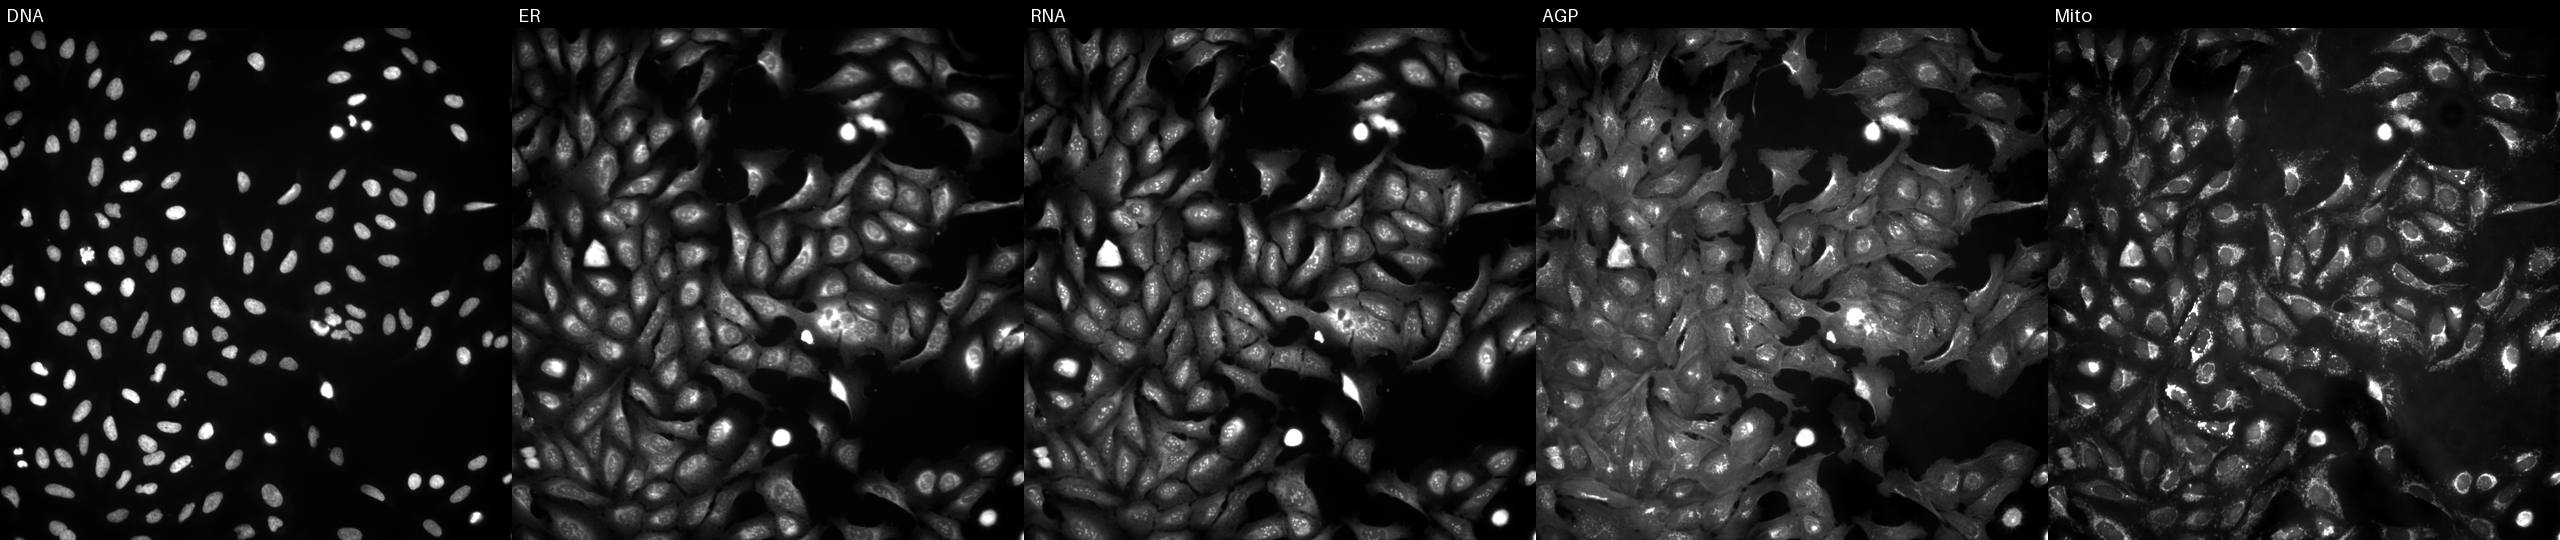
Five-channel Cell Painting image of U2OS cells expressing LUCIFERASE (ORF negative control) (JUMP id JCP2022_915130). The five panels, left to right, show DNA, ER, RNA, AGP, and Mito.